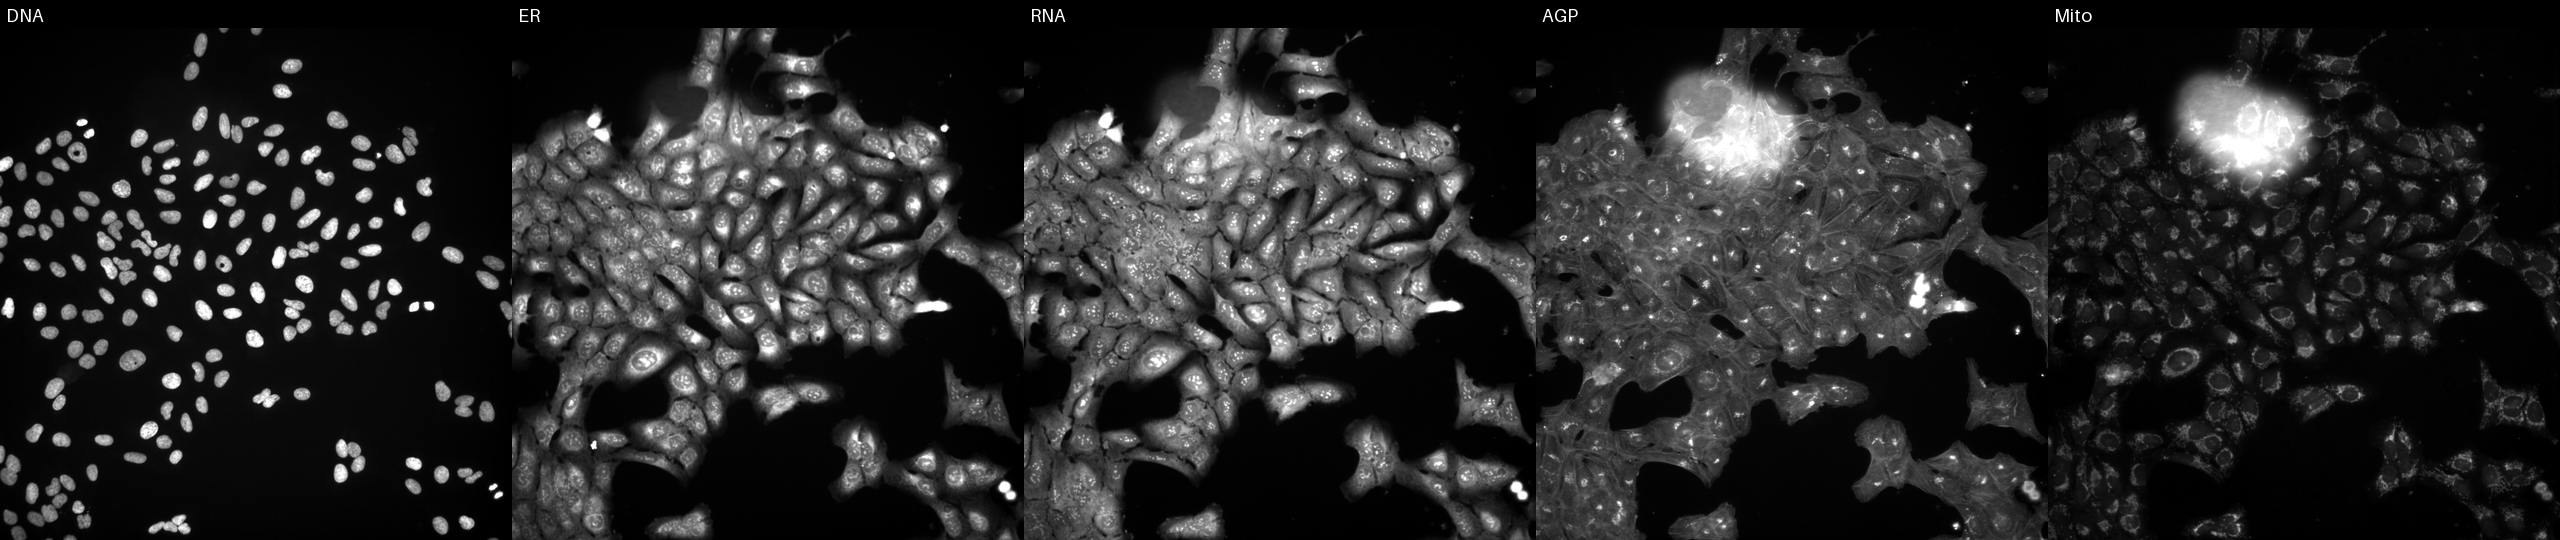
From left to right: DNA, ER, RNA, AGP, and Mito. U2OS osteosarcoma cells exposed to a small-molecule compound (InChIKey RAHBGWKEPAQNFF-UHFFFAOYSA-N) (JUMP id JCP2022_077046). Cell Painting assay, JUMP-CP dataset.